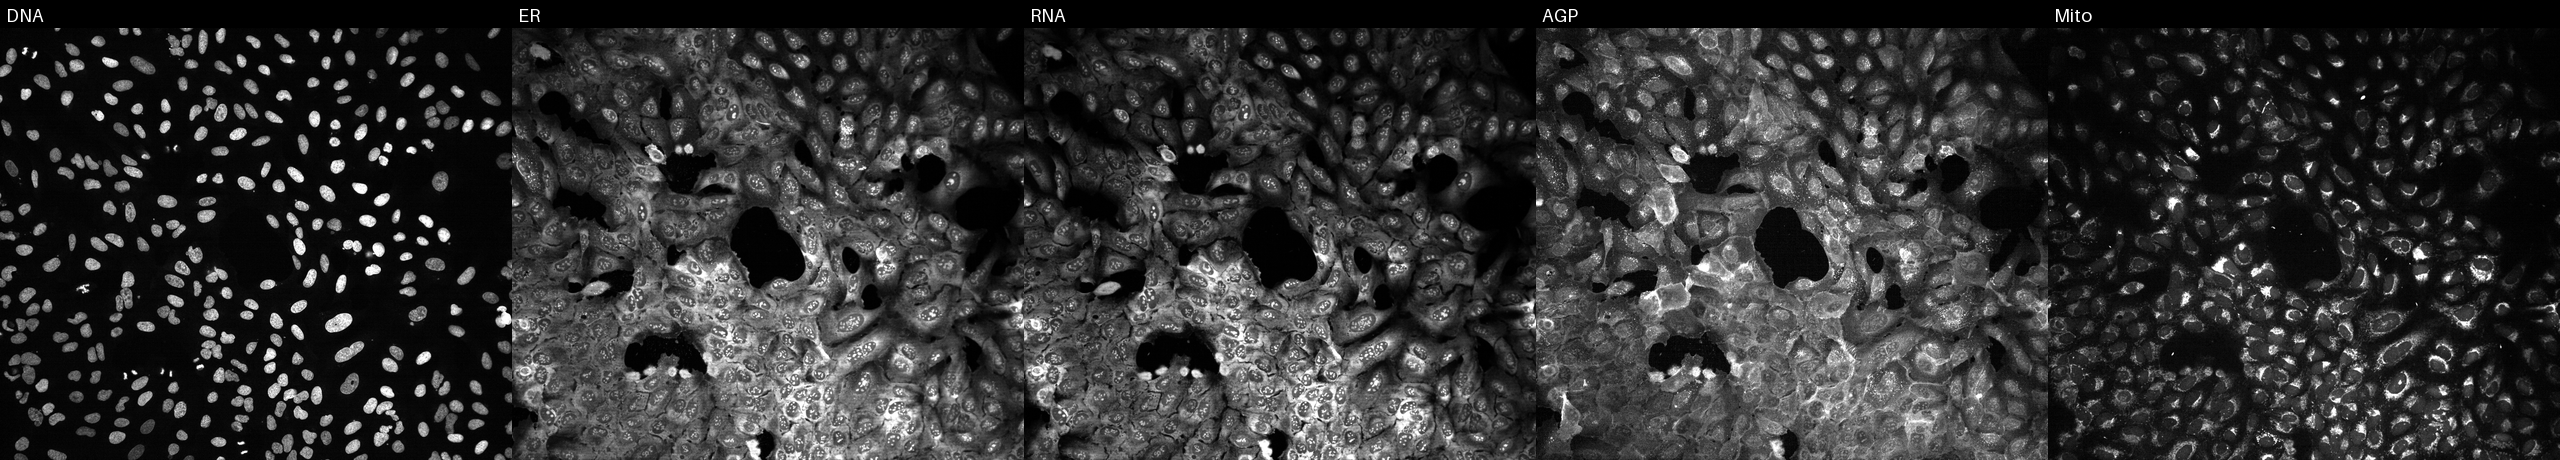
This image strip shows the five Cell Painting channels for a single field of U2OS cells with SMUG1 knocked out by CRISPR (JUMP id JCP2022_806652). Panels show, left to right, DNA (nuclei); ER (endoplasmic reticulum); RNA (nucleoli and cytoplasmic RNA); AGP (actin cytoskeleton, Golgi, and plasma membrane); Mito (mitochondria). Source 13, plate CP-CC9-R3-01, well M05.